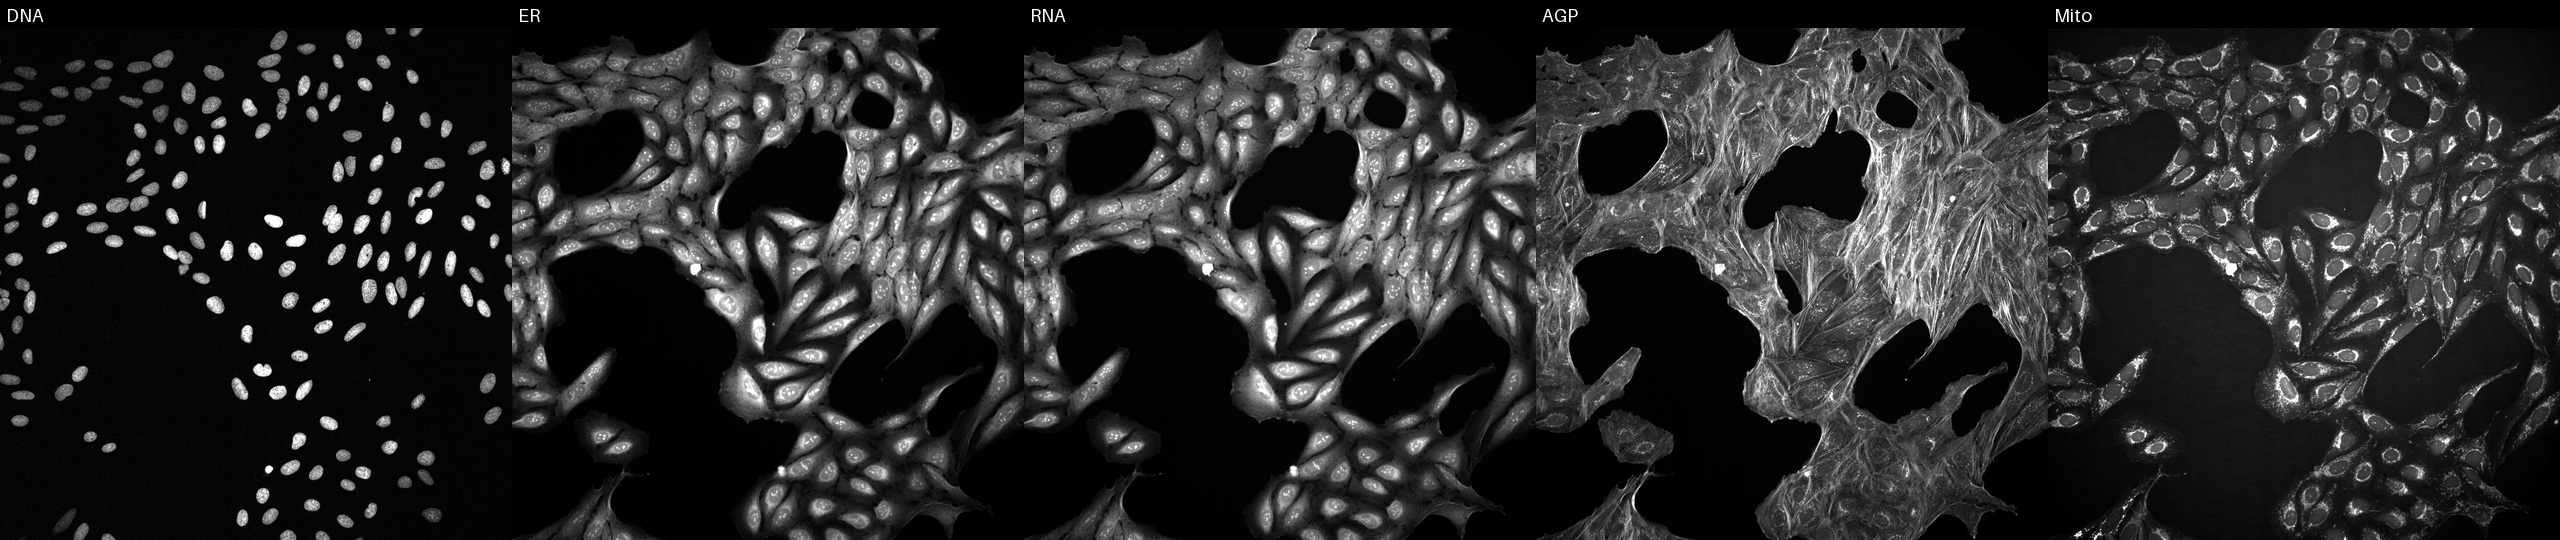
U2OS cells, Cell Painting assay, exposed to the positive-control compound dexamethasone (JUMP id JCP2022_025848). The five panels, left to right, show DNA (nuclei); ER (endoplasmic reticulum); RNA (nucleoli and cytoplasmic RNA); AGP (actin cytoskeleton, Golgi, and plasma membrane); Mito (mitochondria). Each panel is percentile-stretched 16-bit fluorescence. Source 2, plate 1053601763, well C01.